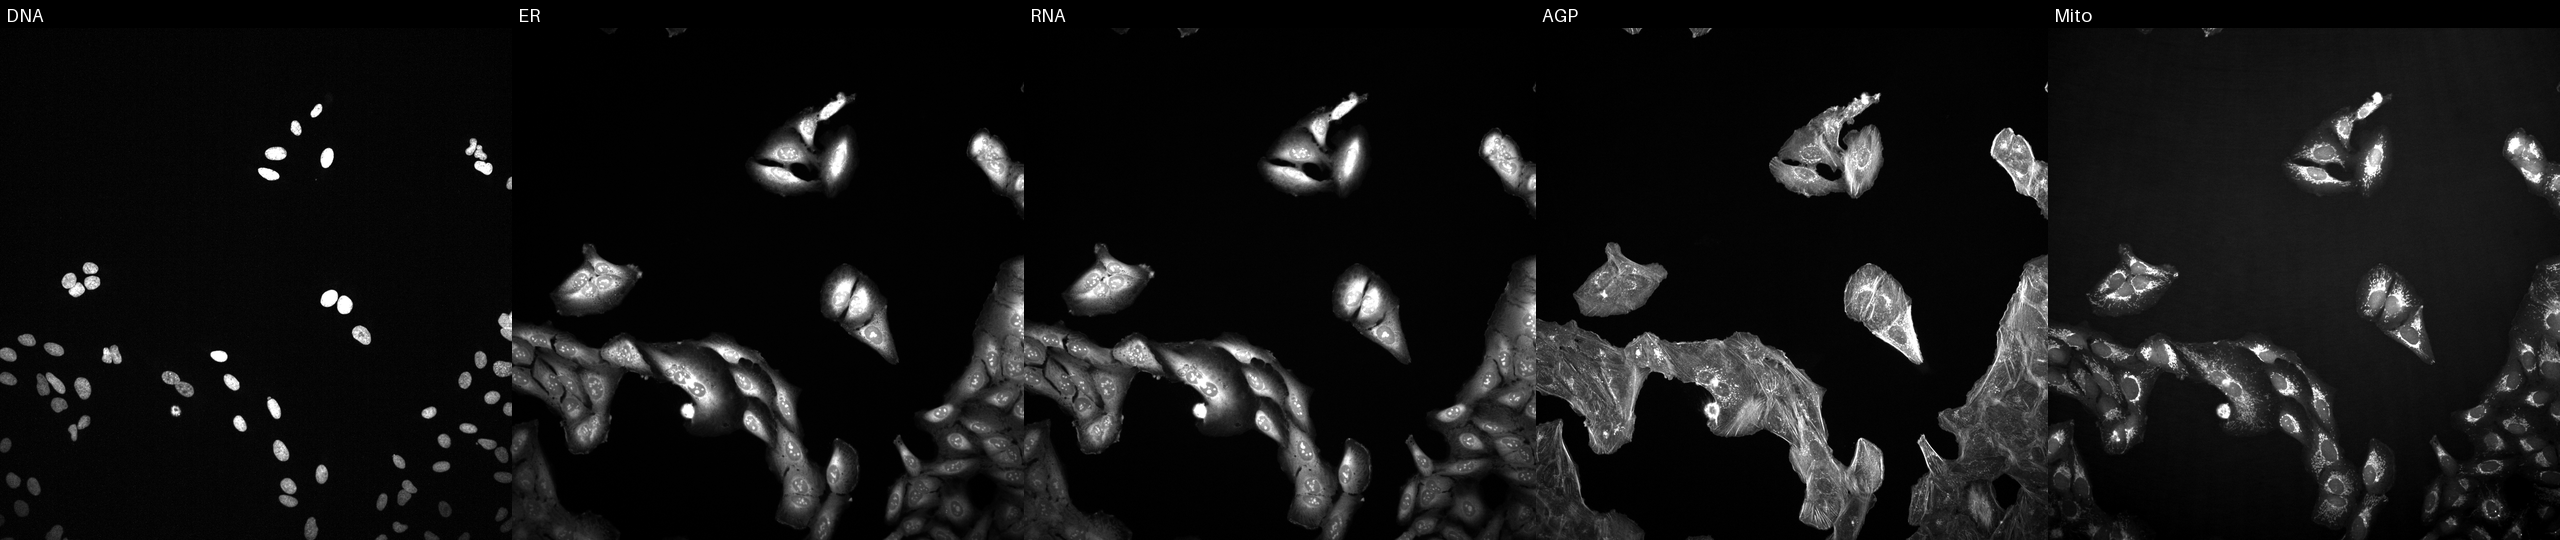
High-content fluorescence microscopy (Cell Painting). Cell line: U2OS. Perturbation: treated with a small-molecule compound (JUMP id JCP2022_050861). Channels (left→right): DNA (nuclei); ER (endoplasmic reticulum); RNA (nucleoli and cytoplasmic RNA); AGP (actin cytoskeleton, Golgi, and plasma membrane); Mito (mitochondria). Source 2, plate 1053597936, well A08.